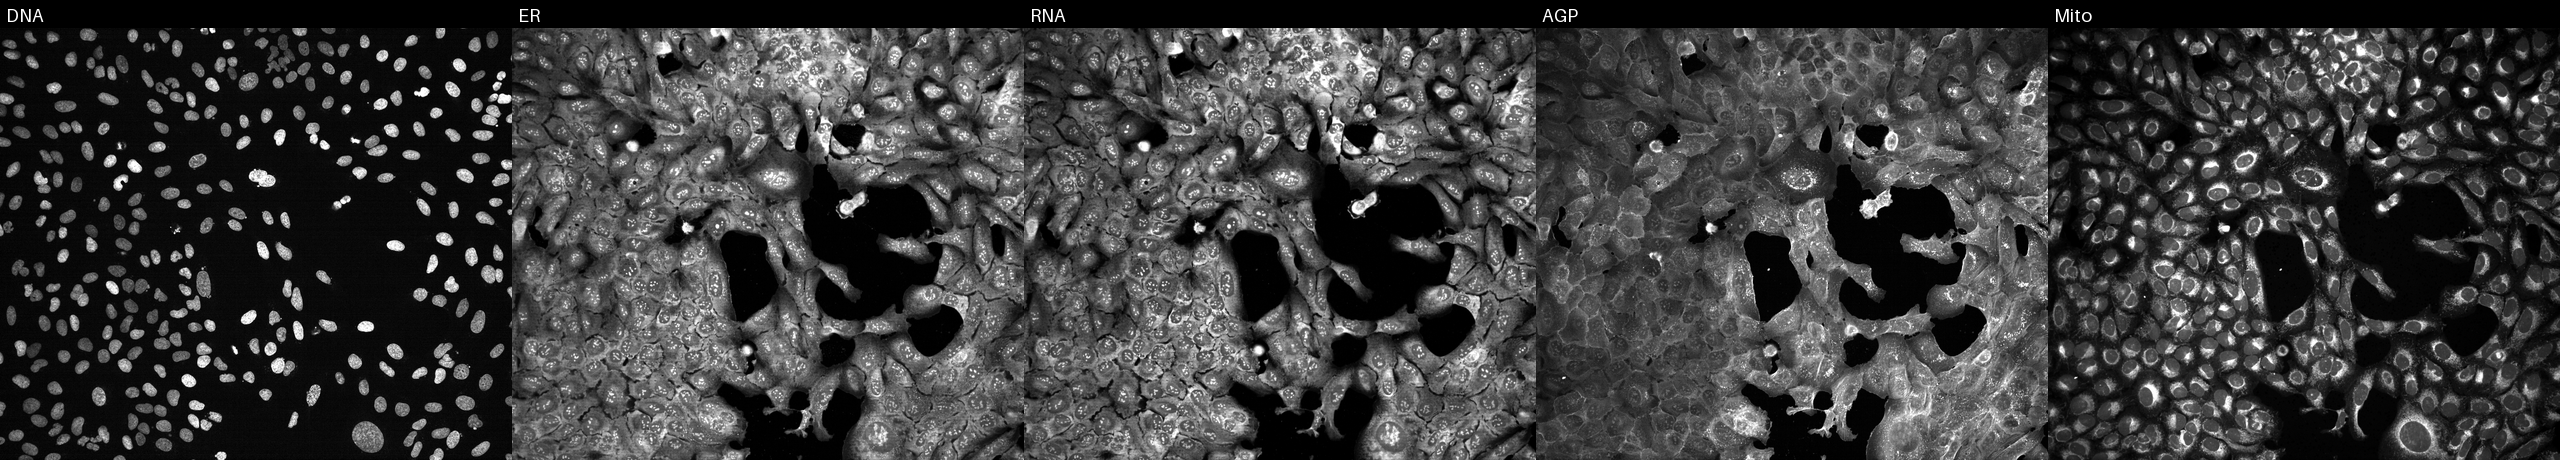
JUMP Cell Painting — CRISPR plate. U2OS cells CRISPR-edited to disrupt PRSS54 (JUMP id JCP2022_805595). Channels (left→right): Hoechst 33342, concanavalin A, SYTO 14, phalloidin and WGA, MitoTracker.